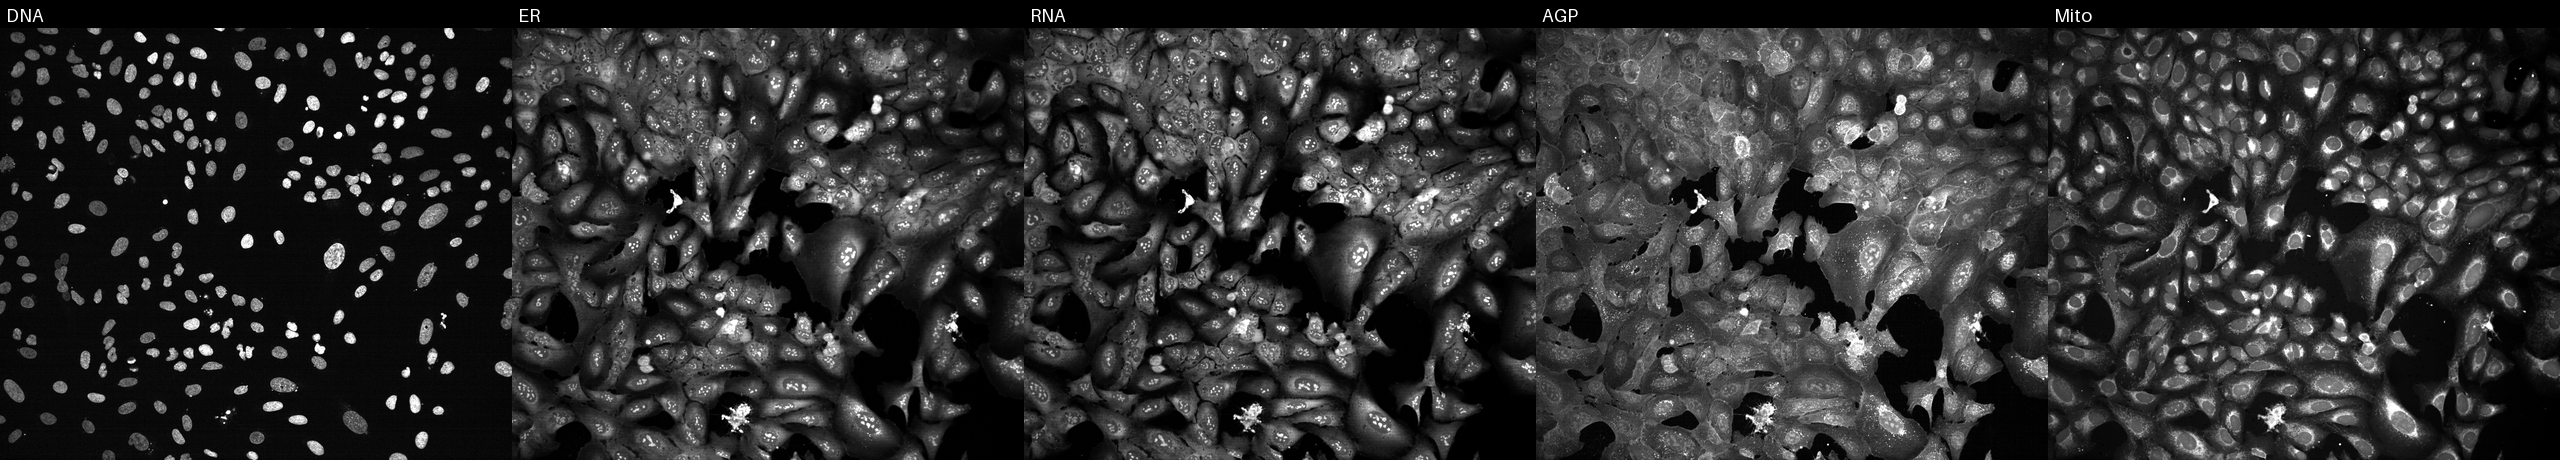
This image strip shows the five Cell Painting channels for a single field of U2OS cells CRISPR-edited to disrupt EXT2. Panels show, left to right, DNA (nuclei); ER (endoplasmic reticulum); RNA (nucleoli and cytoplasmic RNA); AGP (actin cytoskeleton, Golgi, and plasma membrane); Mito (mitochondria).